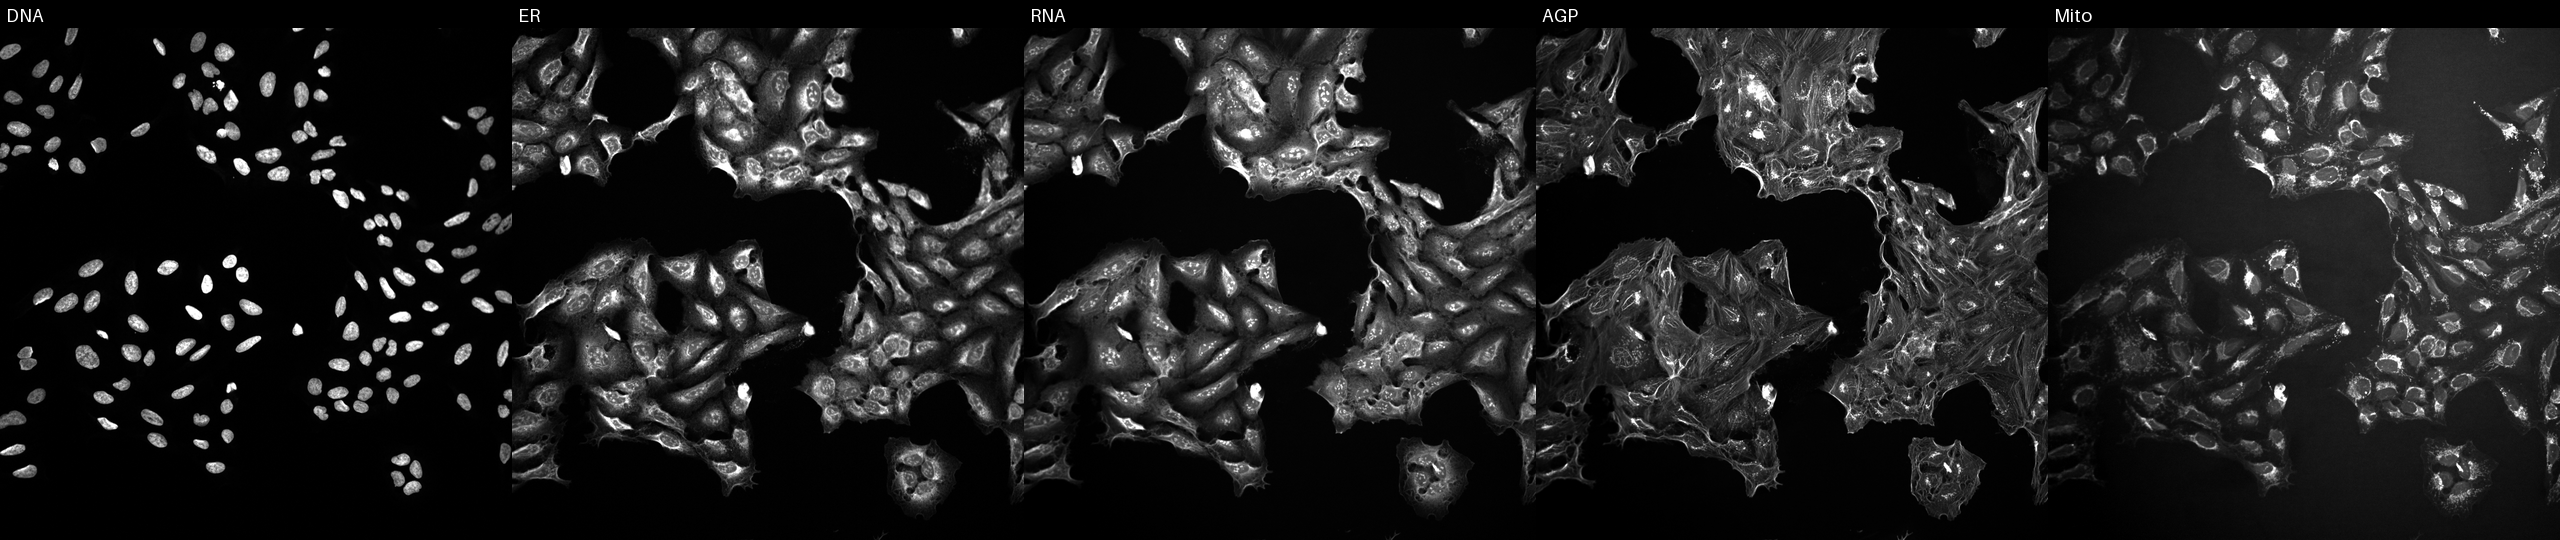
This image strip shows the five Cell Painting channels for a single field of U2OS cells perturbed with a small-molecule compound. Channels (left→right): DNA (nuclei); ER (endoplasmic reticulum); RNA (nucleoli and cytoplasmic RNA); AGP (actin cytoskeleton, Golgi, and plasma membrane); Mito (mitochondria). Source 10, plate Dest210531-152324, well C18.